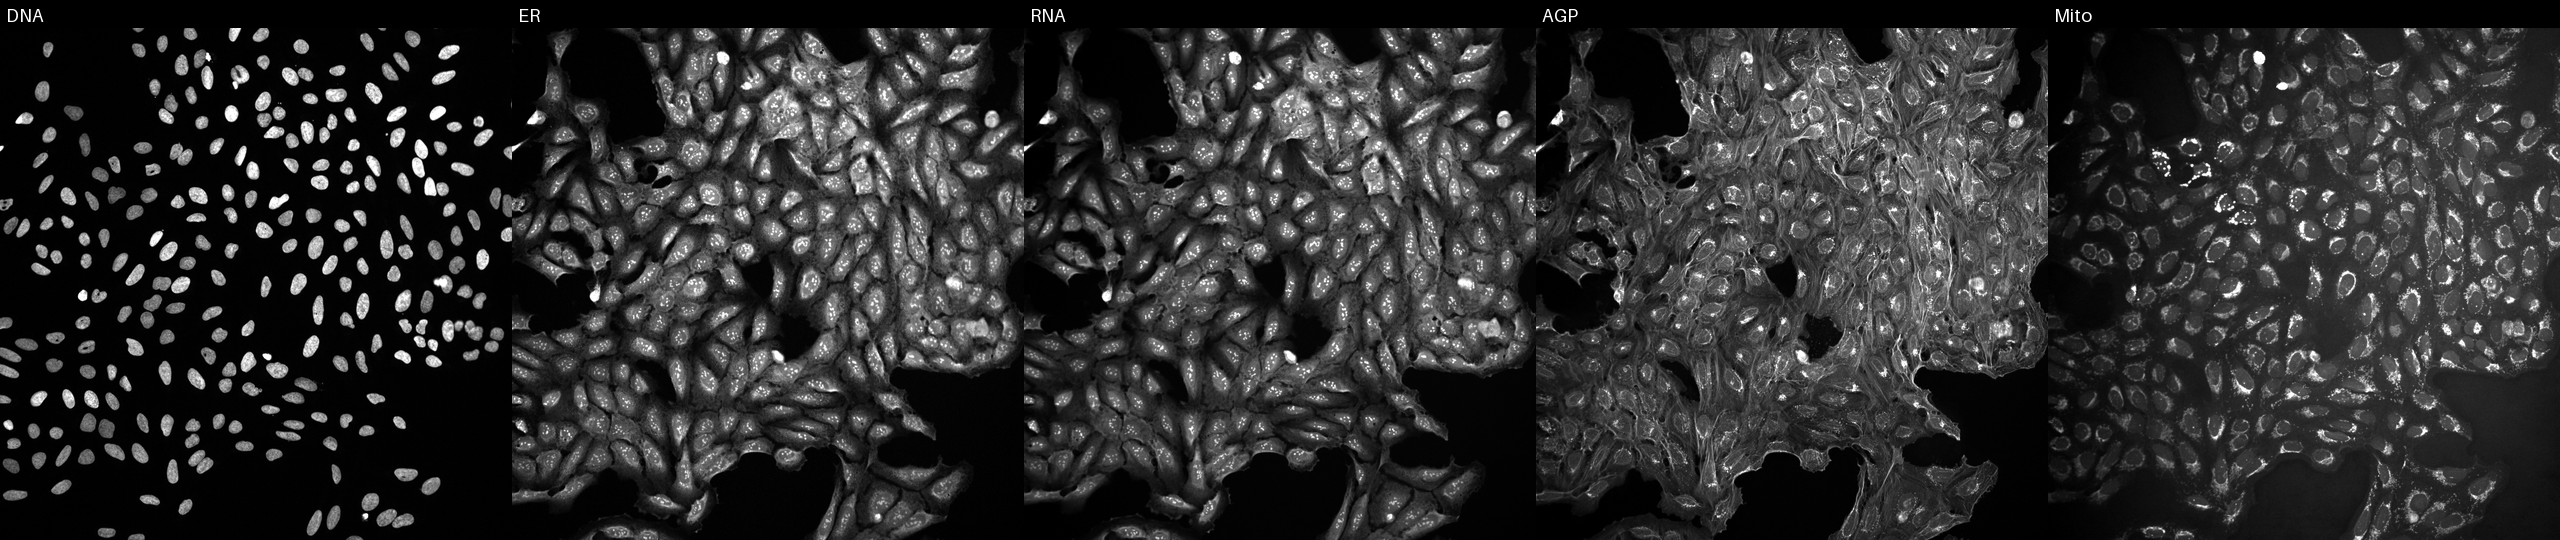
The five panels, left to right, show Hoechst 33342, concanavalin A, SYTO 14, phalloidin and WGA, MitoTracker. U2OS osteosarcoma cells treated with a small-molecule compound (InChIKey MWEKKKPEBOFPHA-UHFFFAOYSA-N) [SMILES: O=C(c1cscn1)N1CC(N=c2cc[nH]cn2)C1]. Cell Painting assay, JUMP-CP dataset. Source 10, plate Dest210531-152149, well N15.